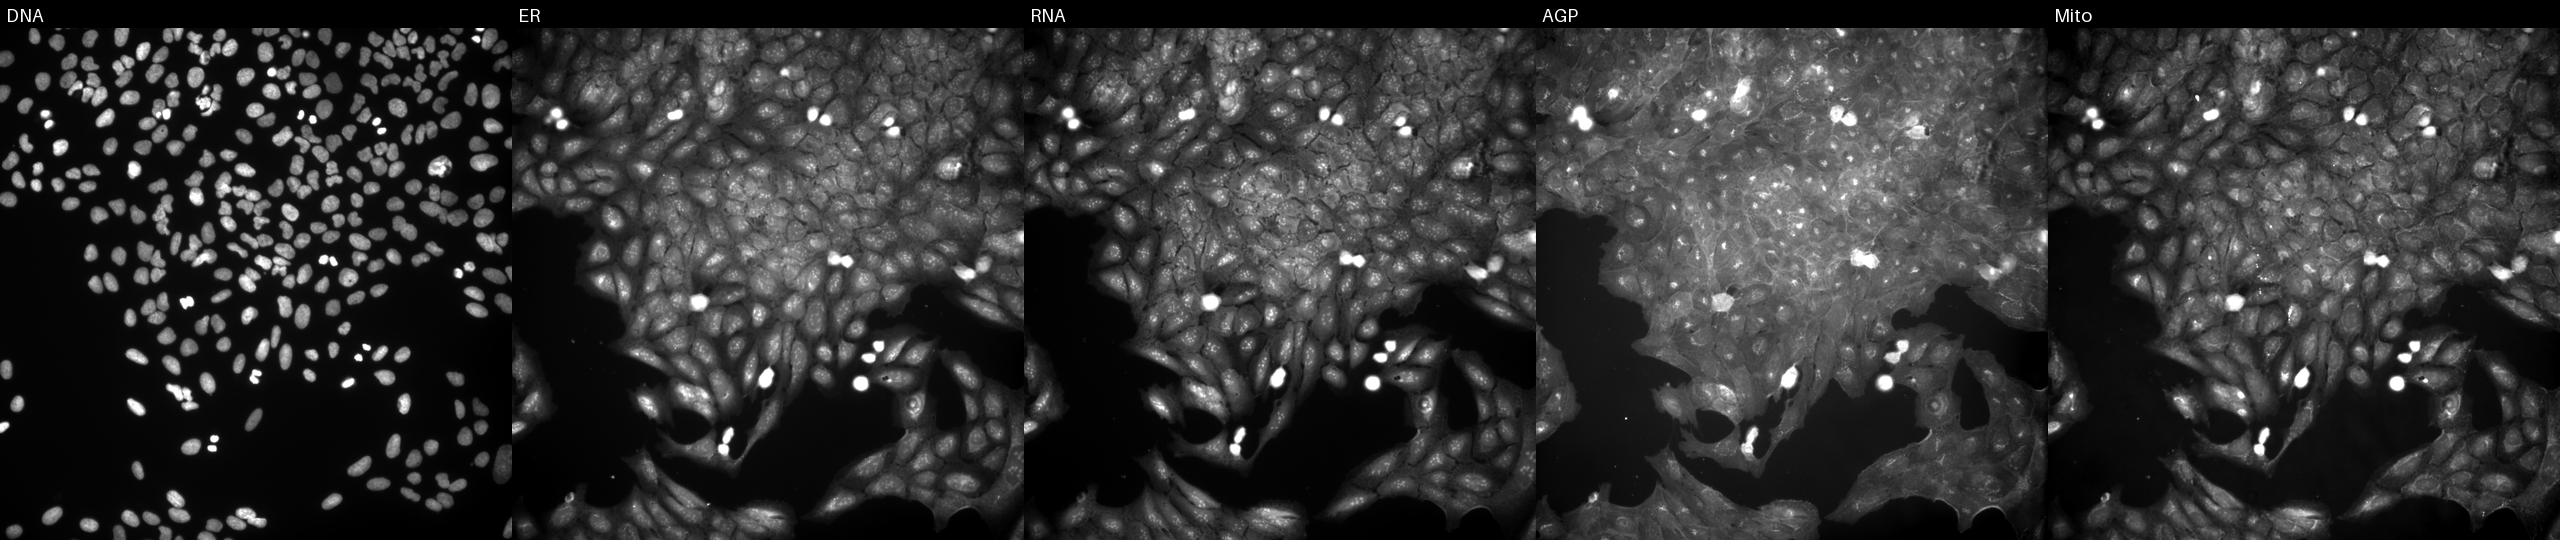
U2OS cells, Cell Painting assay, treated with a small-molecule compound (InChIKey BCPQTPNIXFGIGW-UHFFFAOYSA-N) (JUMP id JCP2022_005451). From left to right: DNA (nuclei); ER (endoplasmic reticulum); RNA (nucleoli and cytoplasmic RNA); AGP (actin cytoskeleton, Golgi, and plasma membrane); Mito (mitochondria). Each panel is percentile-stretched 16-bit fluorescence.